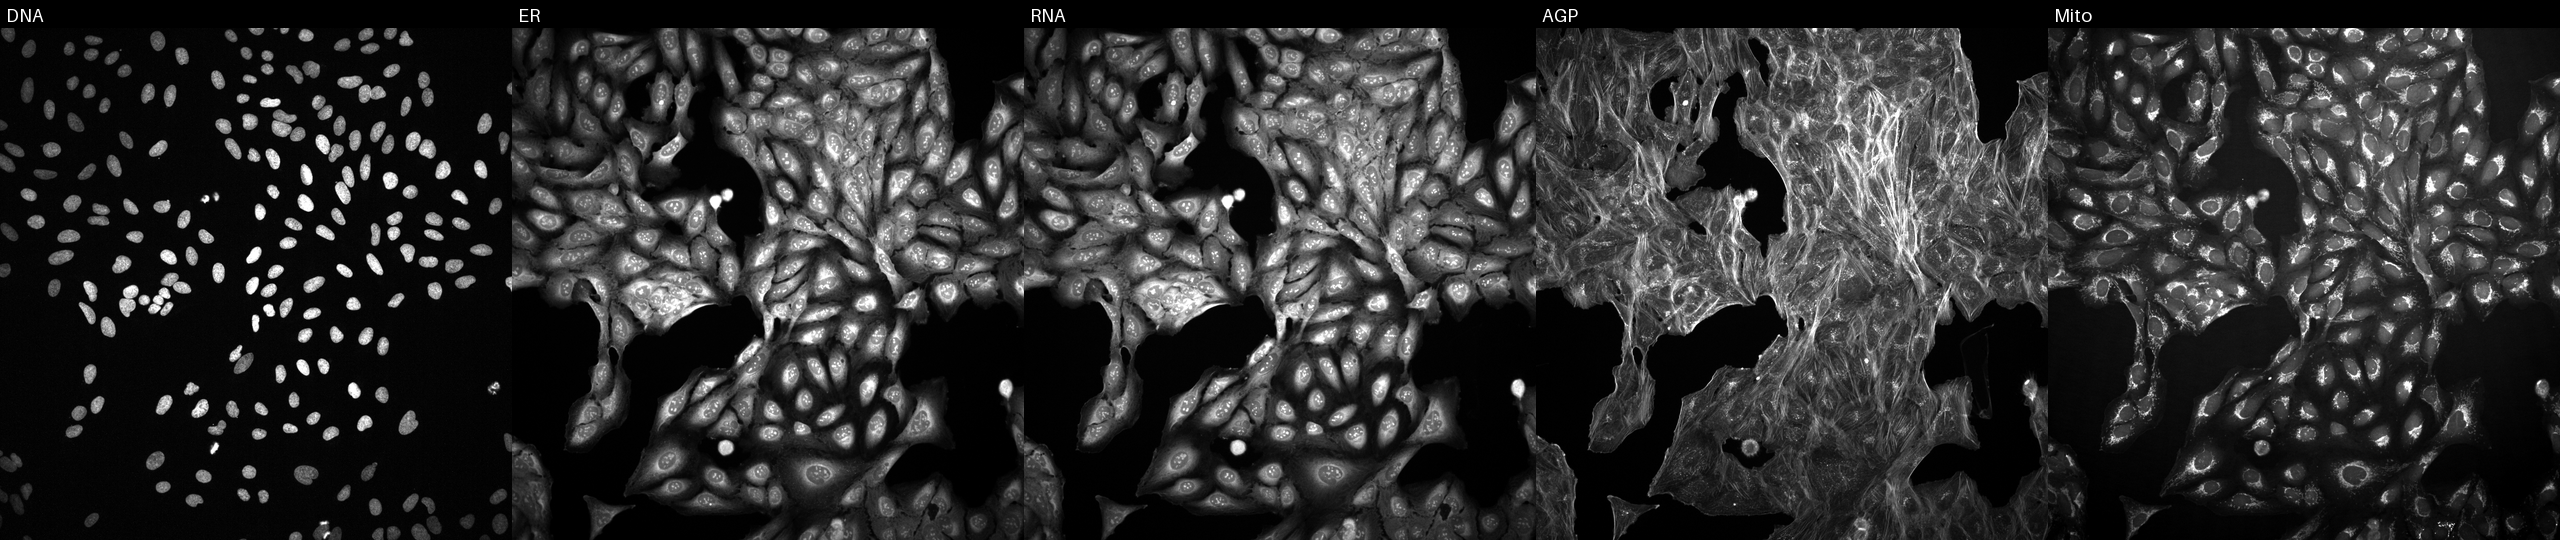
High-content fluorescence microscopy (Cell Painting). Cell line: U2OS. Perturbation: perturbed with a small-molecule compound. Channels (left→right): DNA (nuclei); ER (endoplasmic reticulum); RNA (nucleoli and cytoplasmic RNA); AGP (actin cytoskeleton, Golgi, and plasma membrane); Mito (mitochondria). Source 2, plate 1053597936, well J10.